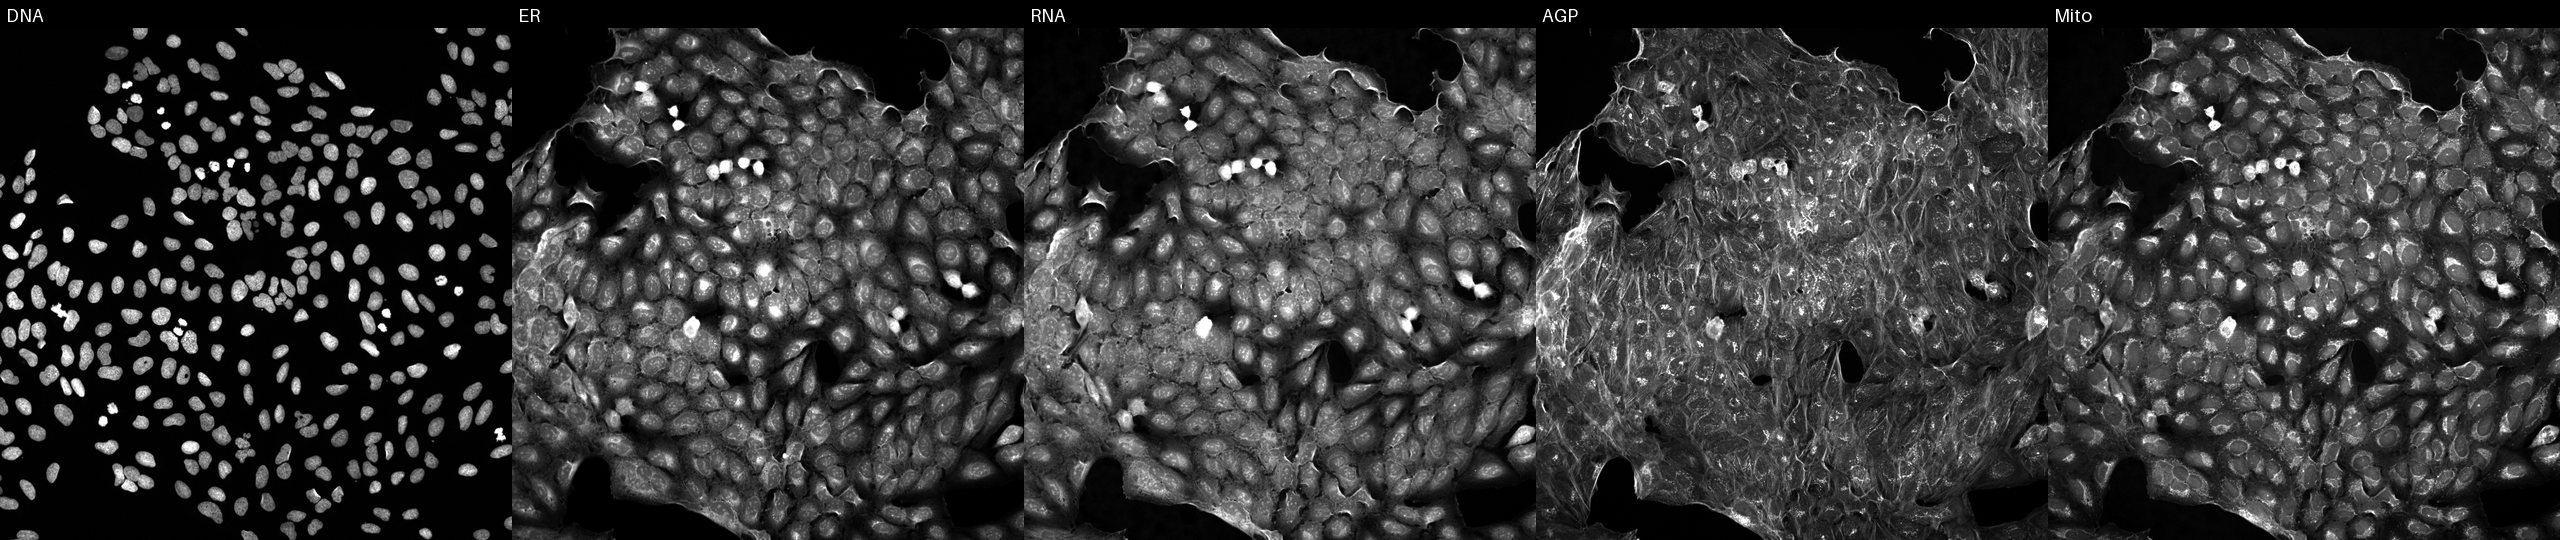
This image strip shows the five Cell Painting channels for a single field of U2OS cells exposed to a small-molecule compound (InChIKey OAVGBZOFDPFGPJ-UHFFFAOYSA-N) (JUMP id JCP2022_062592). Channels (left→right): DNA, ER, RNA, AGP, and Mito. Source 5, plate ACPJUM012, well N03.